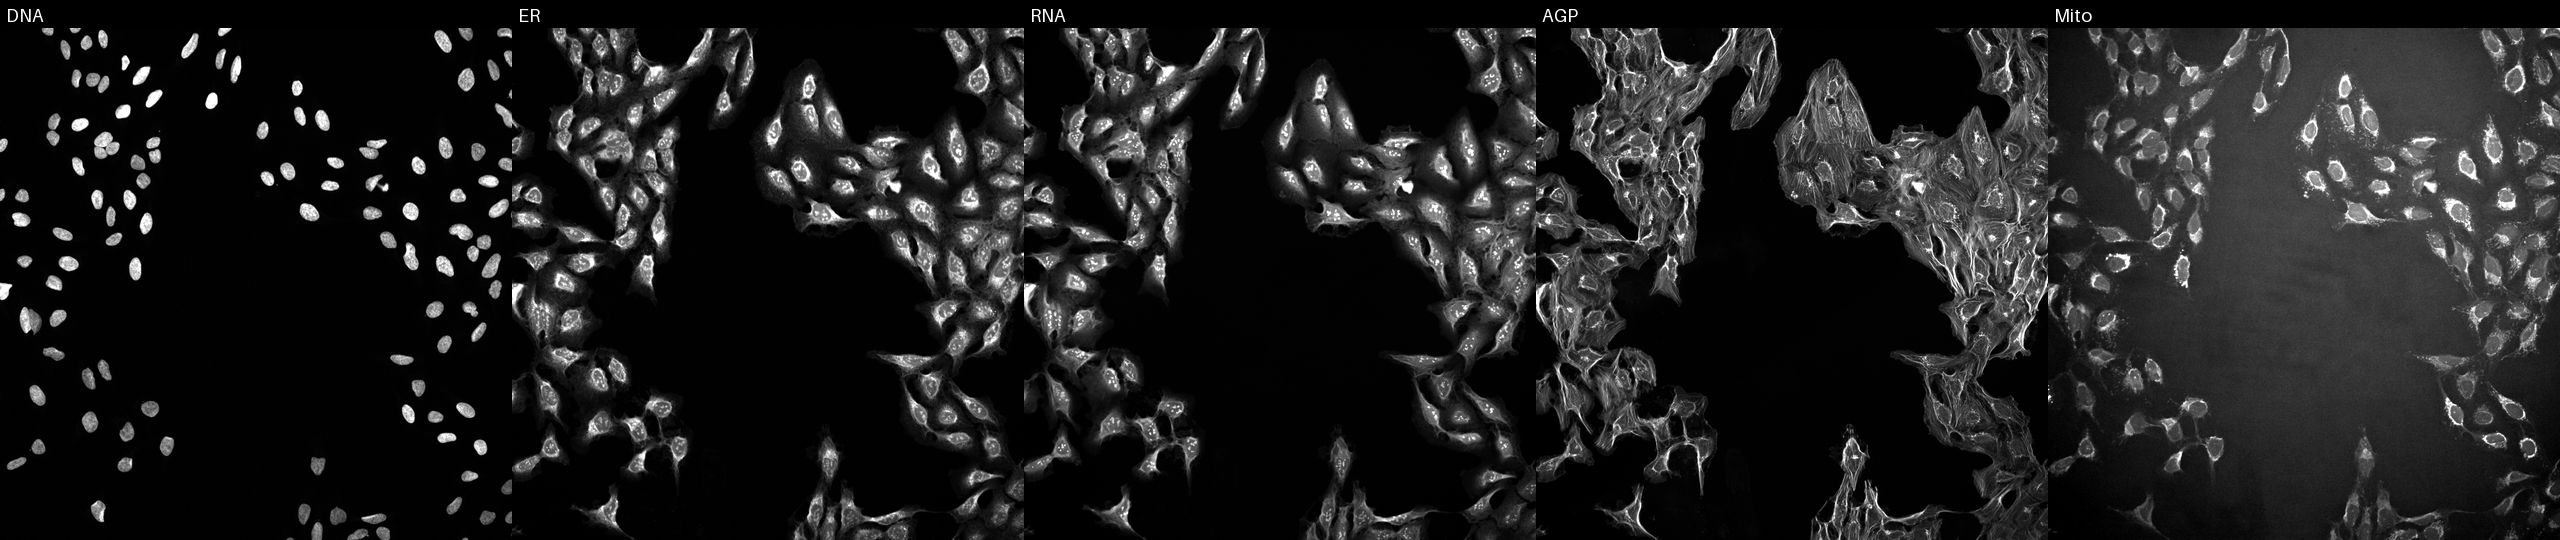
From left to right: DNA, ER, RNA, AGP, and Mito. U2OS osteosarcoma cells perturbed with a small-molecule compound. Cell Painting assay, JUMP-CP dataset. Source 10, plate Dest210727-153003, well A18.